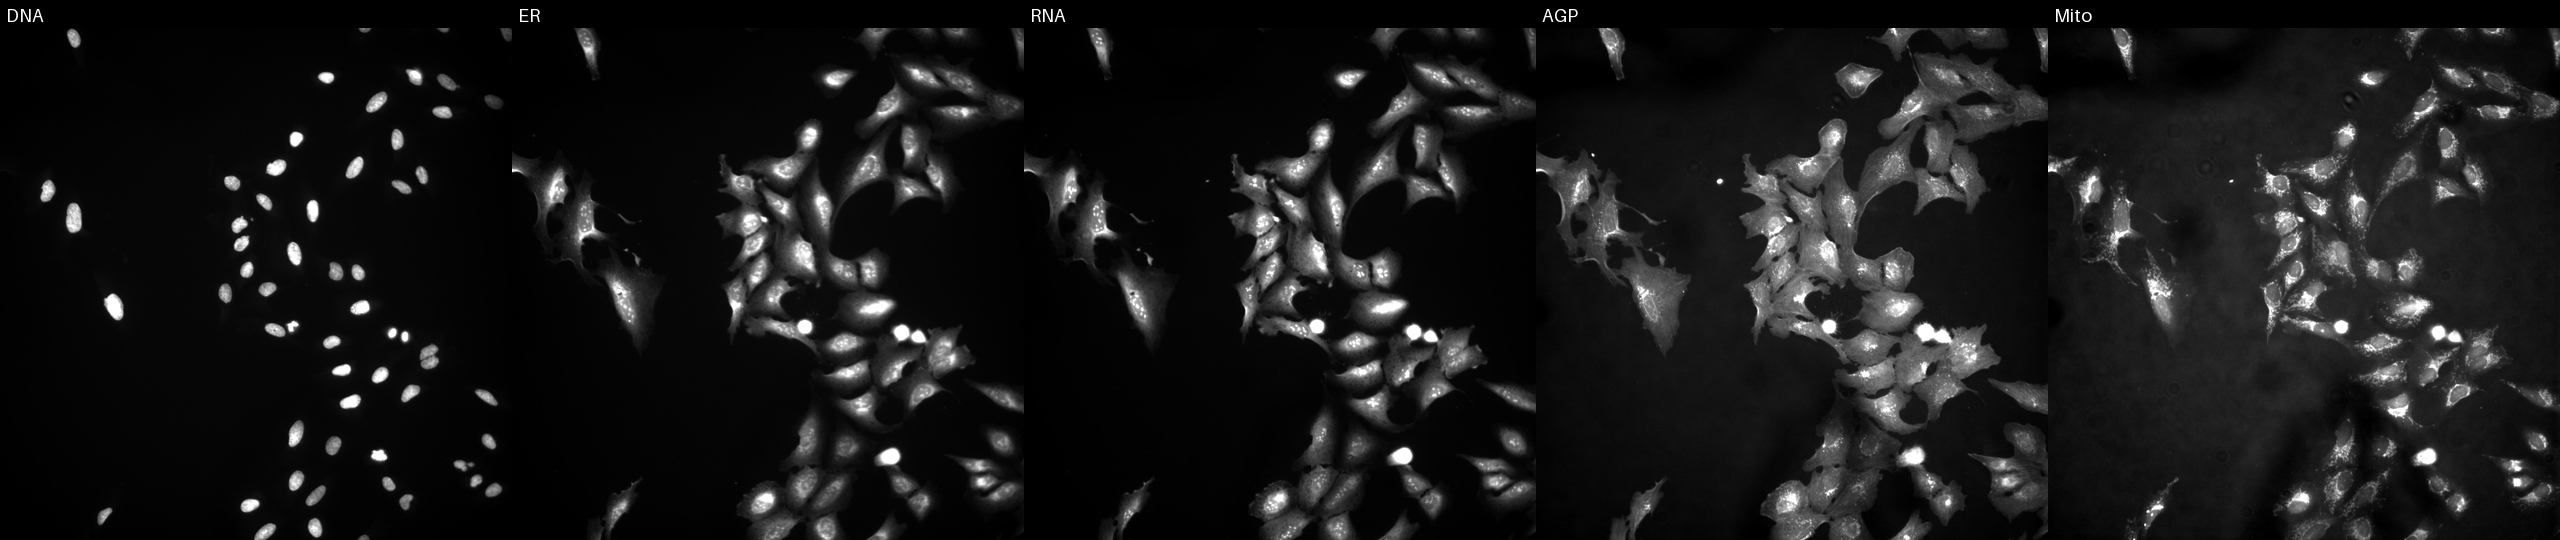
JUMP Cell Painting — ORF plate. U2OS cells overexpressing GUCY1A1 via ORF transduction. From left to right: DNA, ER, RNA, AGP, and Mito.